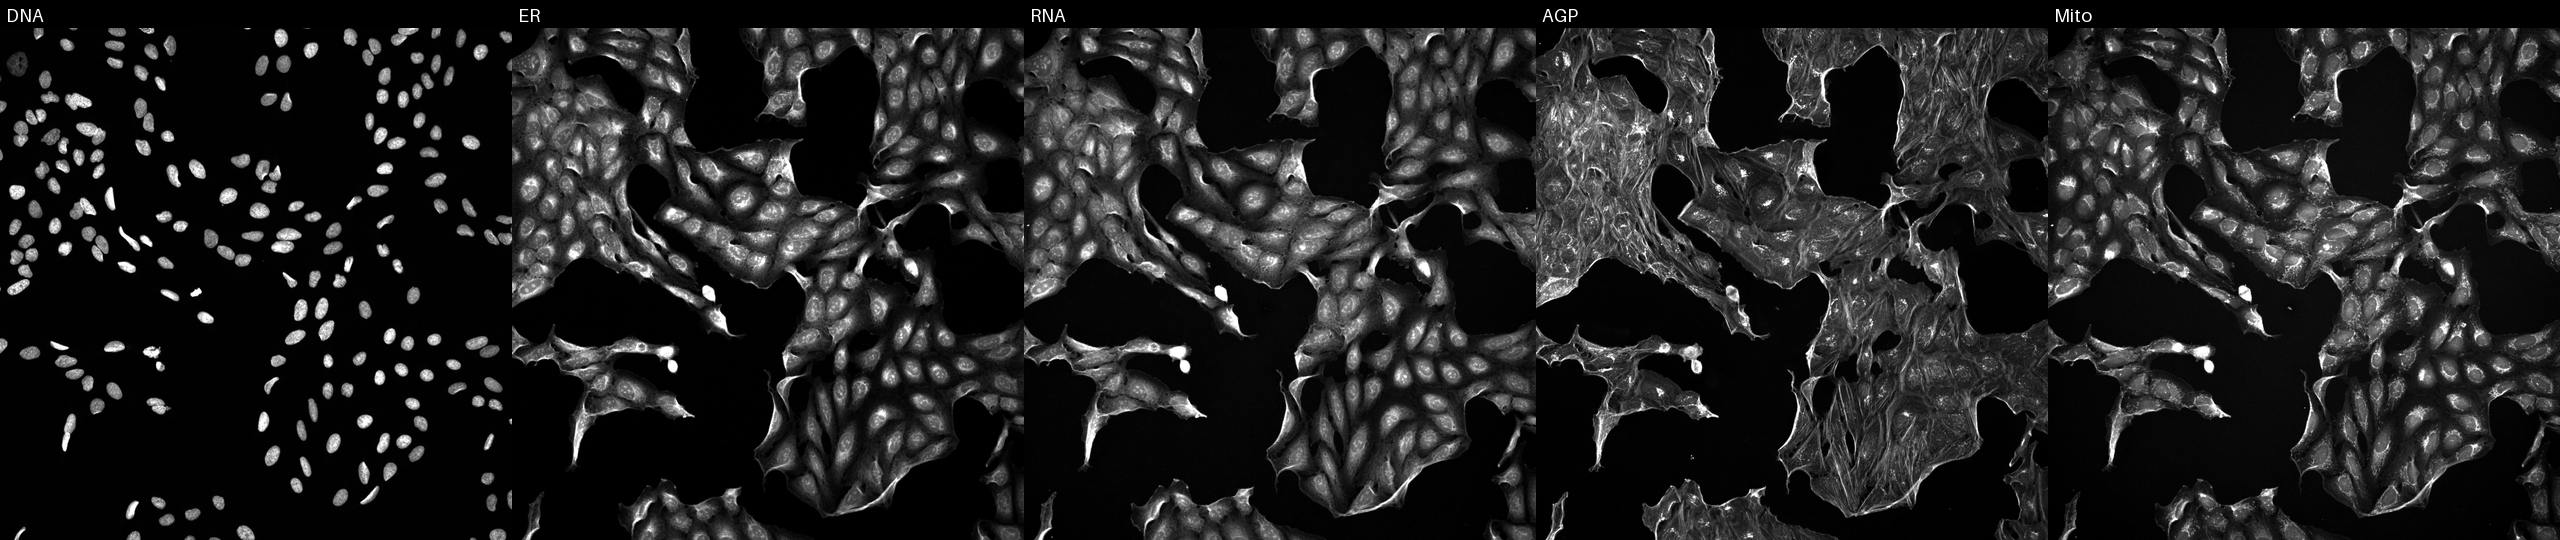
High-content fluorescence microscopy (Cell Painting). Cell line: U2OS. Perturbation: treated with a small-molecule compound (InChIKey MDKAFDIKYQMOMF-UHFFFAOYSA-N). Panels show, left to right, DNA, ER, RNA, AGP, and Mito.